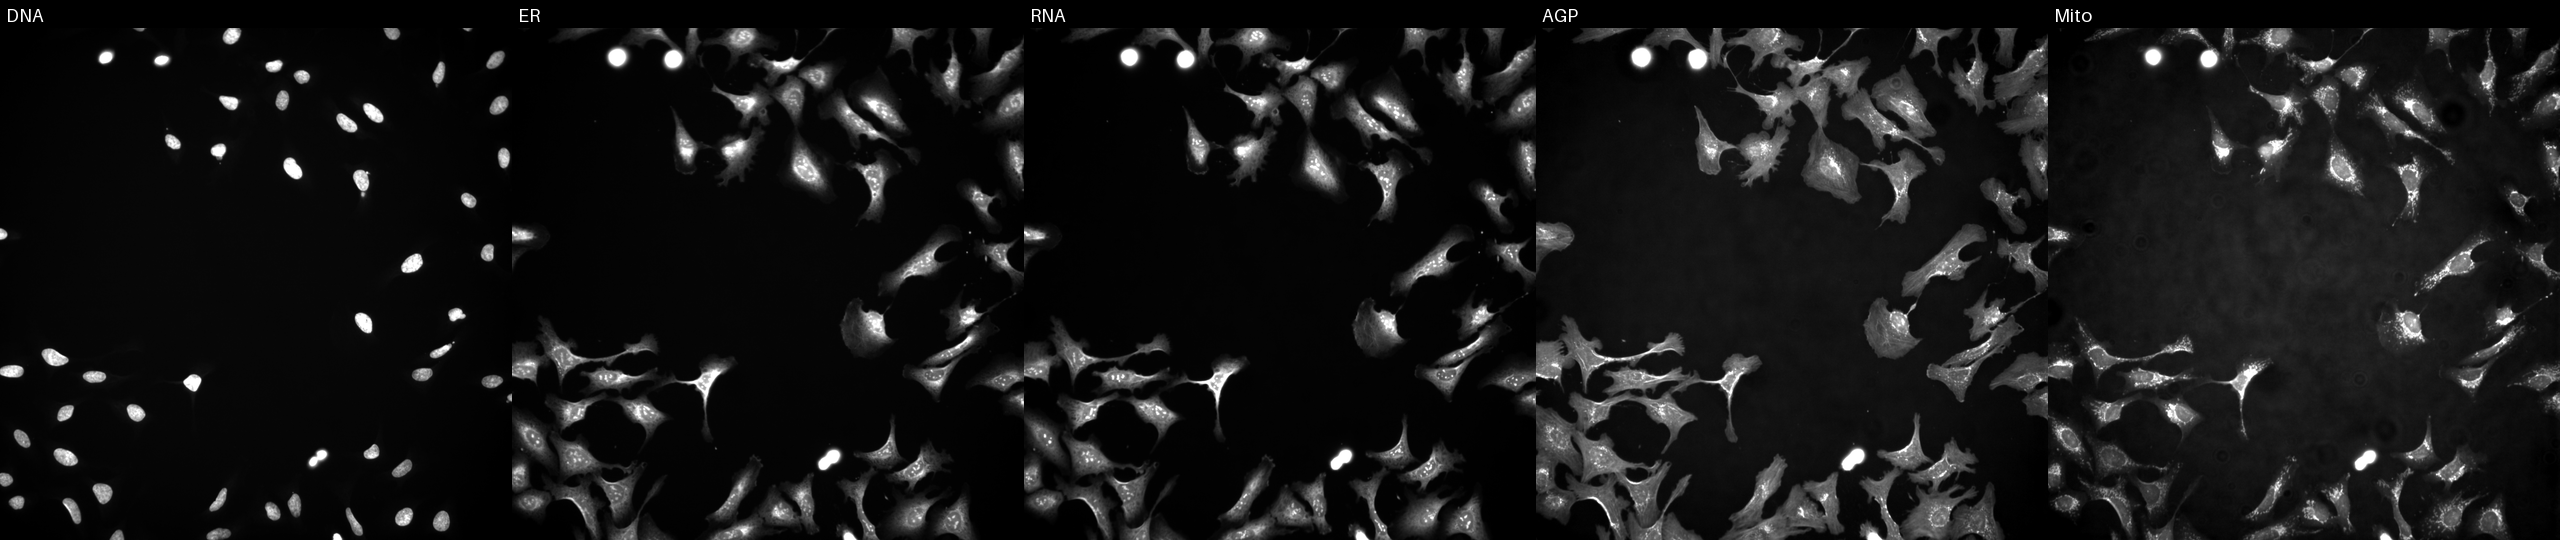
High-content fluorescence microscopy (Cell Painting). Cell line: U2OS. Perturbation: transduced with an ORF construct for MYLK3. From left to right: Hoechst 33342, concanavalin A, SYTO 14, phalloidin and WGA, MitoTracker. Source 4, plate BR00123945, well C09.